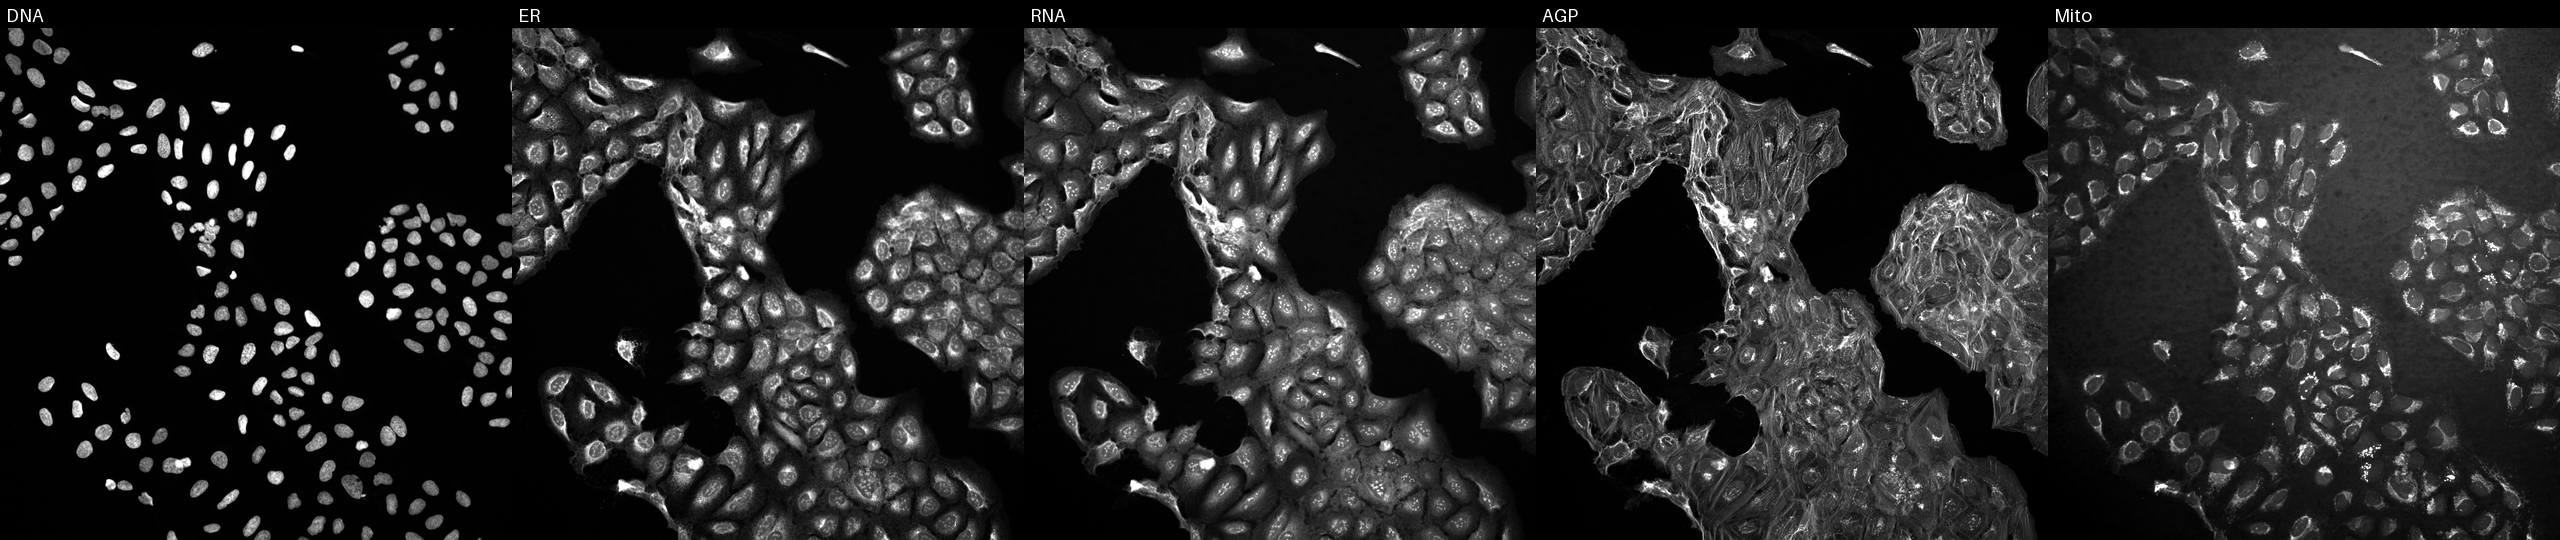
U2OS cells, Cell Painting assay, treated with a small-molecule compound (InChIKey VMXYRHOMTHKGFJ-UHFFFAOYSA-N) (JUMP id JCP2022_095002). The five panels, left to right, show DNA, ER, RNA, AGP, and Mito. Each panel is percentile-stretched 16-bit fluorescence.